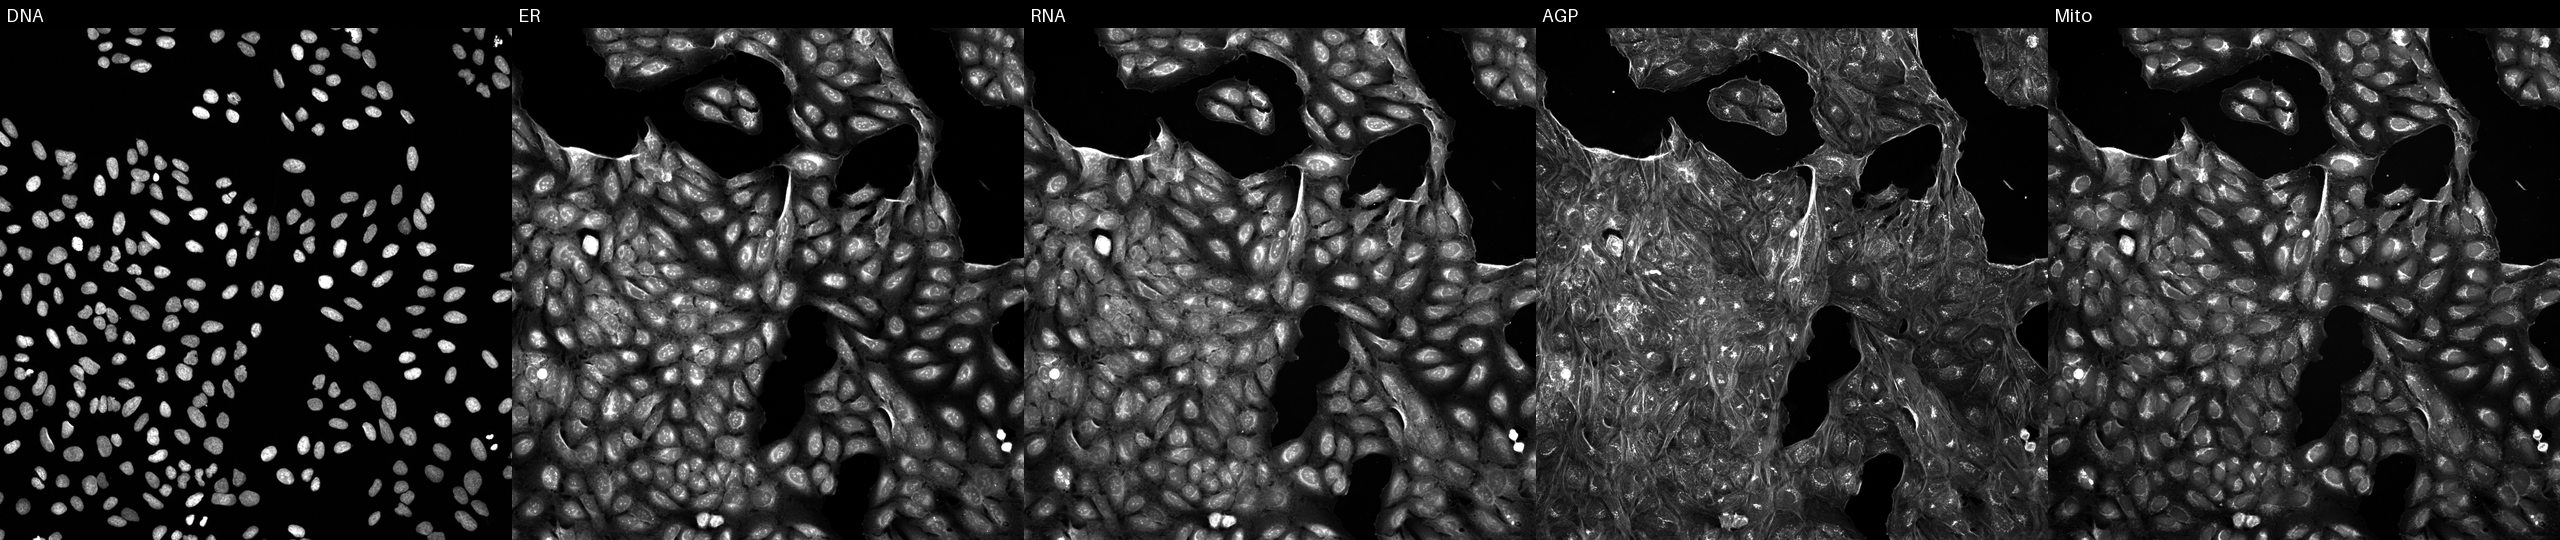
JUMP Cell Painting — COMPOUND plate. U2OS cells treated with a small-molecule compound (InChIKey BRRKCEZEUHAGOX-UHFFFAOYSA-N). Channels (left→right): Hoechst 33342, concanavalin A, SYTO 14, phalloidin and WGA, MitoTracker.